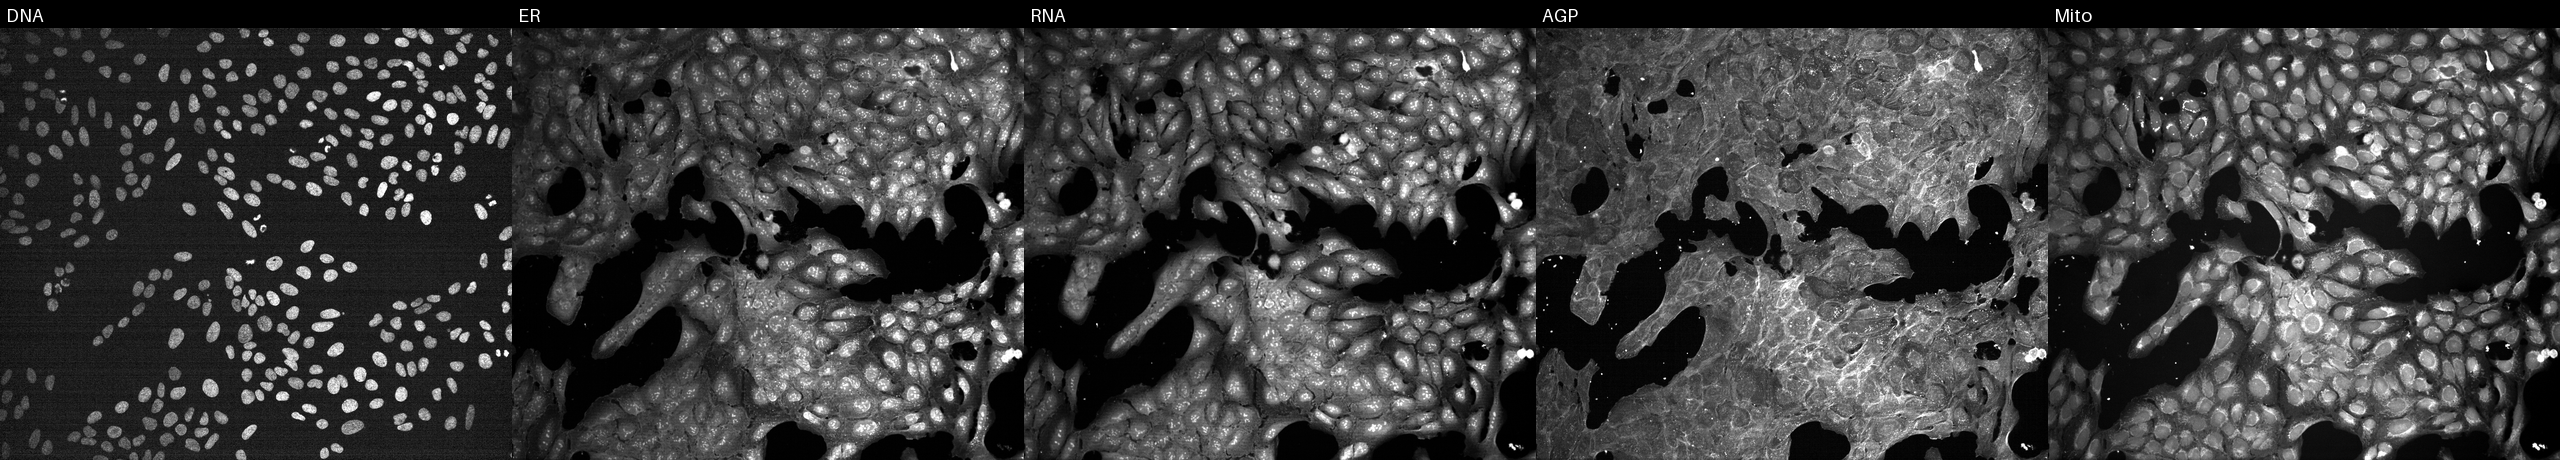
This image strip shows the five Cell Painting channels for a single field of U2OS cells treated with a small-molecule compound (InChIKey NMKJFZCBCIUYHI-UHFFFAOYSA-N) (JUMP id JCP2022_059966). From left to right: DNA (nuclei); ER (endoplasmic reticulum); RNA (nucleoli and cytoplasmic RNA); AGP (actin cytoskeleton, Golgi, and plasma membrane); Mito (mitochondria). Source 7, plate CP1-SC1-25, well L01.